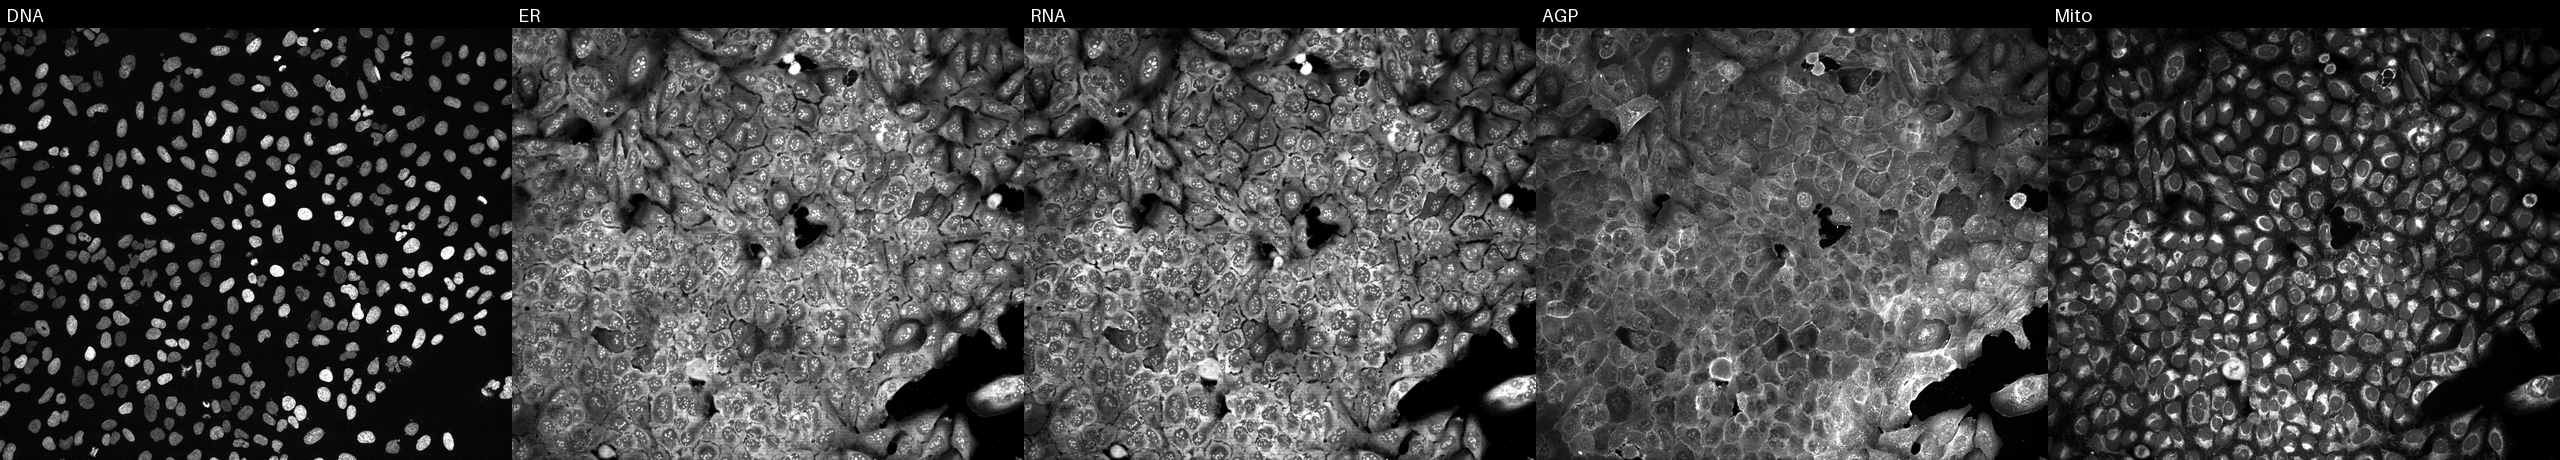
This image strip shows the five Cell Painting channels for a single field of U2OS cells with SPPL2A knocked out by CRISPR (JUMP id JCP2022_806745). Channels (left→right): DNA, ER, RNA, AGP, and Mito.